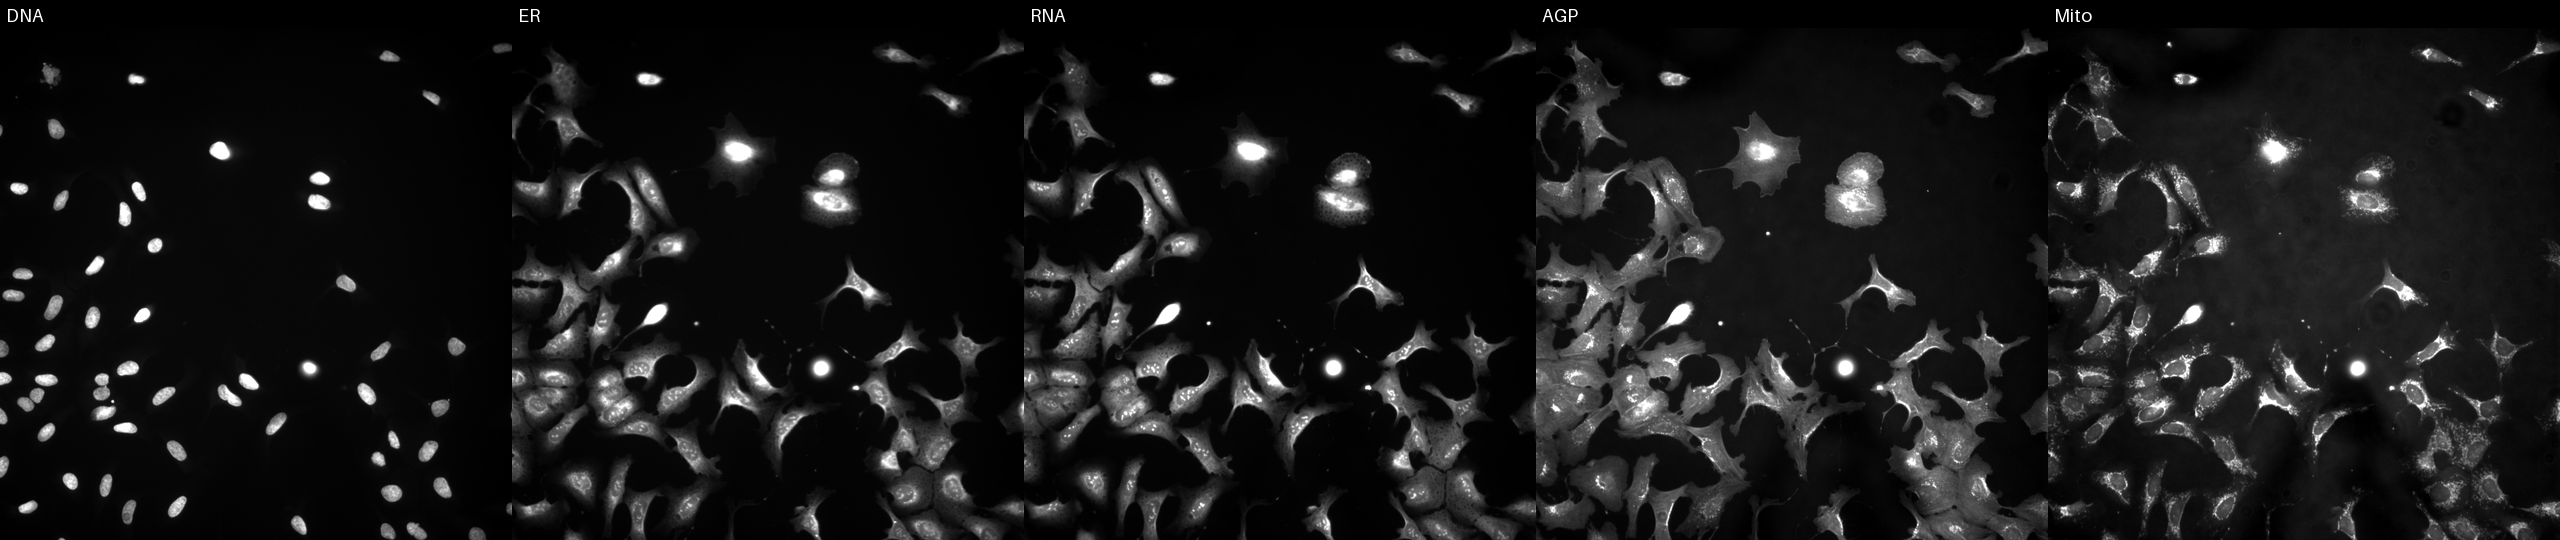
U2OS cells, Cell Painting assay, overexpressing FBXL20 via ORF transduction (JUMP id JCP2022_904170). From left to right: DNA (nuclei); ER (endoplasmic reticulum); RNA (nucleoli and cytoplasmic RNA); AGP (actin cytoskeleton, Golgi, and plasma membrane); Mito (mitochondria). Each panel is percentile-stretched 16-bit fluorescence. Source 4, plate BR00121543, well D14.